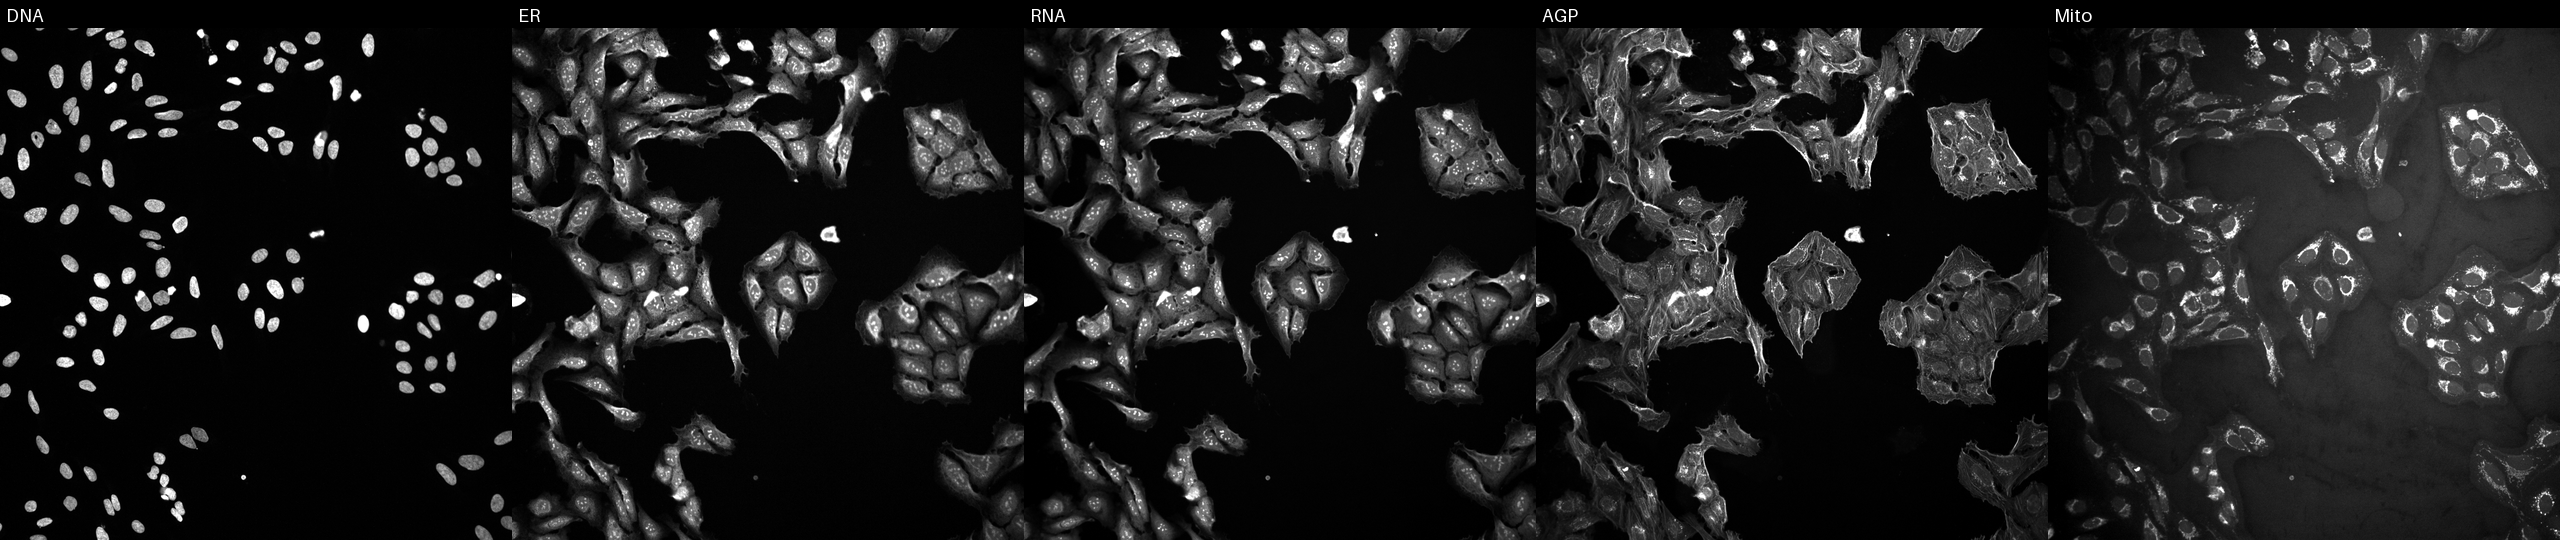
U2OS cells, Cell Painting assay, treated with a small-molecule compound (InChIKey NTKSCUWMDPDQKY-UHFFFAOYSA-N) (JUMP id JCP2022_061271). From left to right: Hoechst 33342, concanavalin A, SYTO 14, phalloidin and WGA, MitoTracker. Each panel is percentile-stretched 16-bit fluorescence. Source 10, plate Dest210531-152149, well L15.